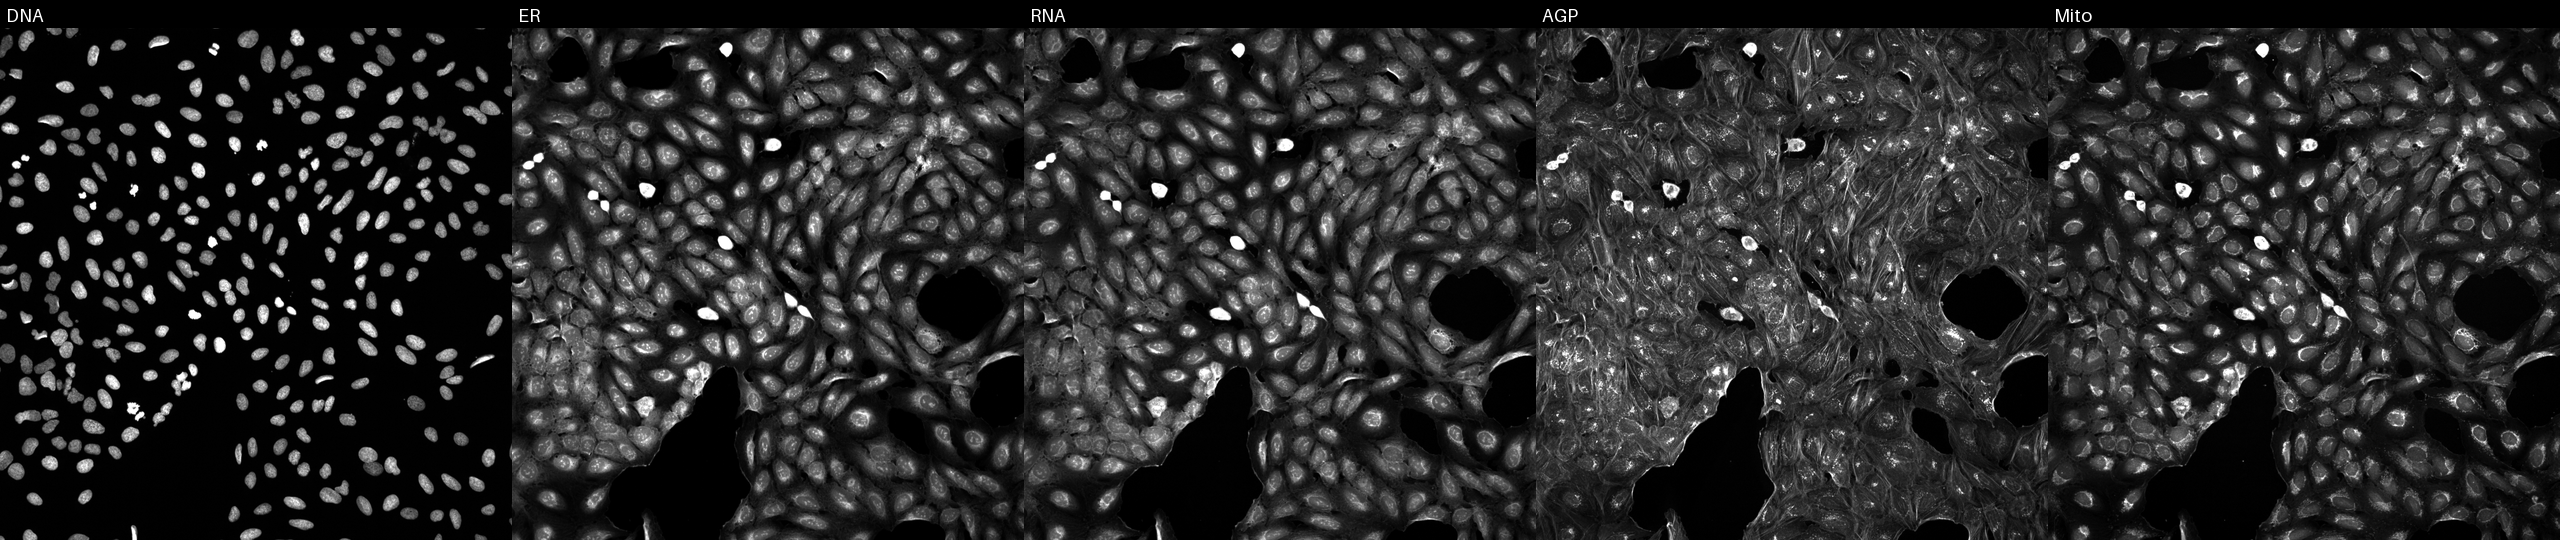
JUMP Cell Painting — COMPOUND plate. U2OS cells exposed to a small-molecule compound (JUMP id JCP2022_041966). The five panels, left to right, show DNA, ER, RNA, AGP, and Mito.